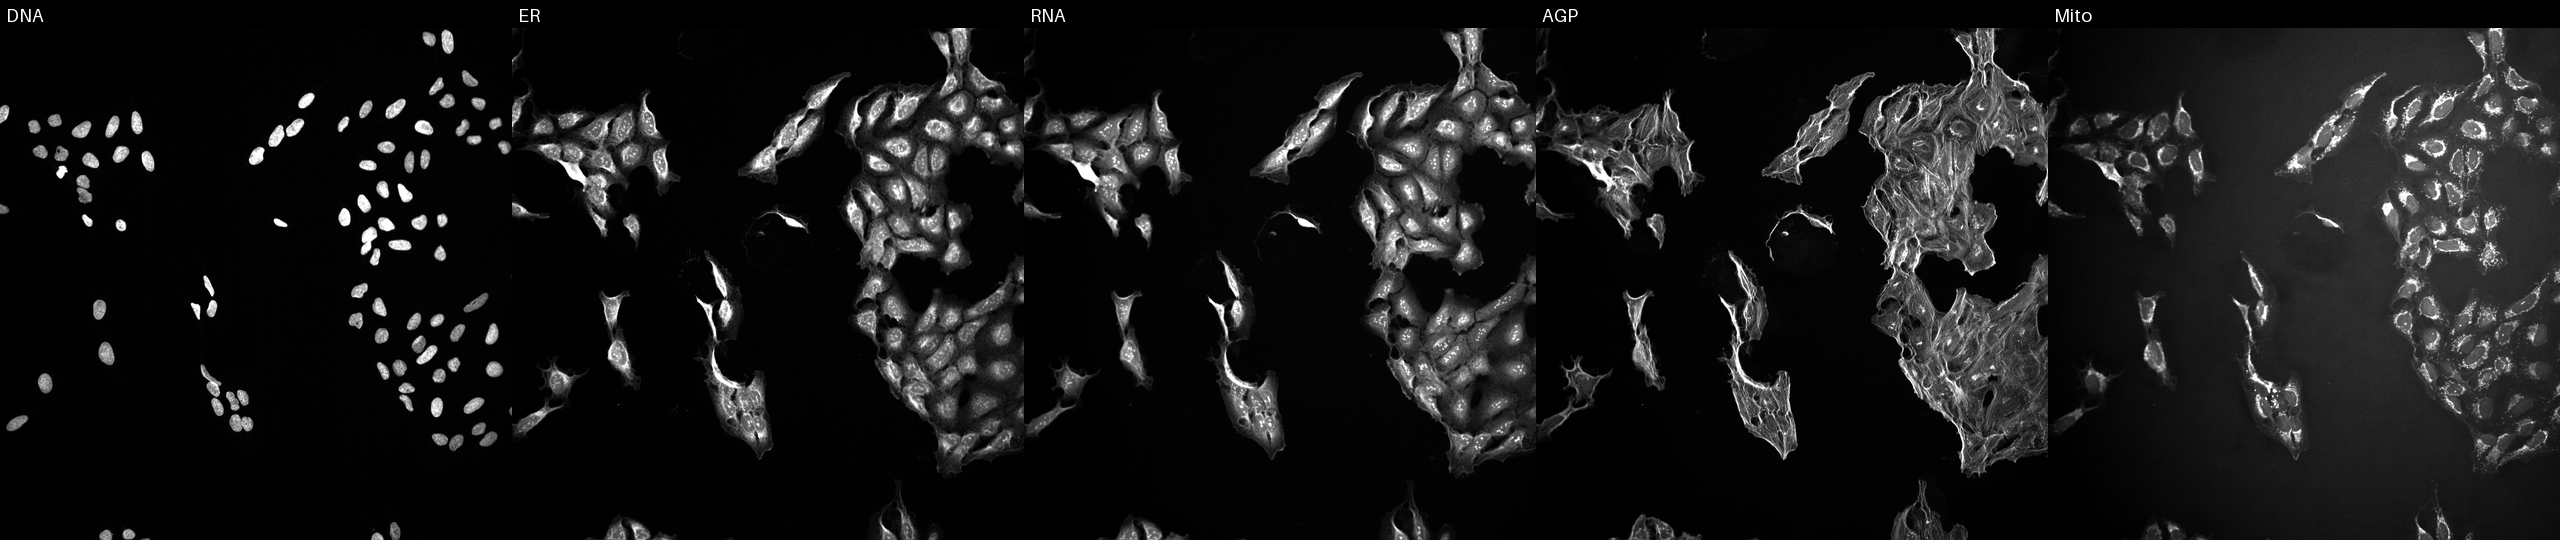
From left to right: Hoechst 33342, concanavalin A, SYTO 14, phalloidin and WGA, MitoTracker. U2OS osteosarcoma cells treated with DMSO vehicle only (negative control). Cell Painting assay, JUMP-CP dataset. Source 10, plate Dest210727-153003, well H17.